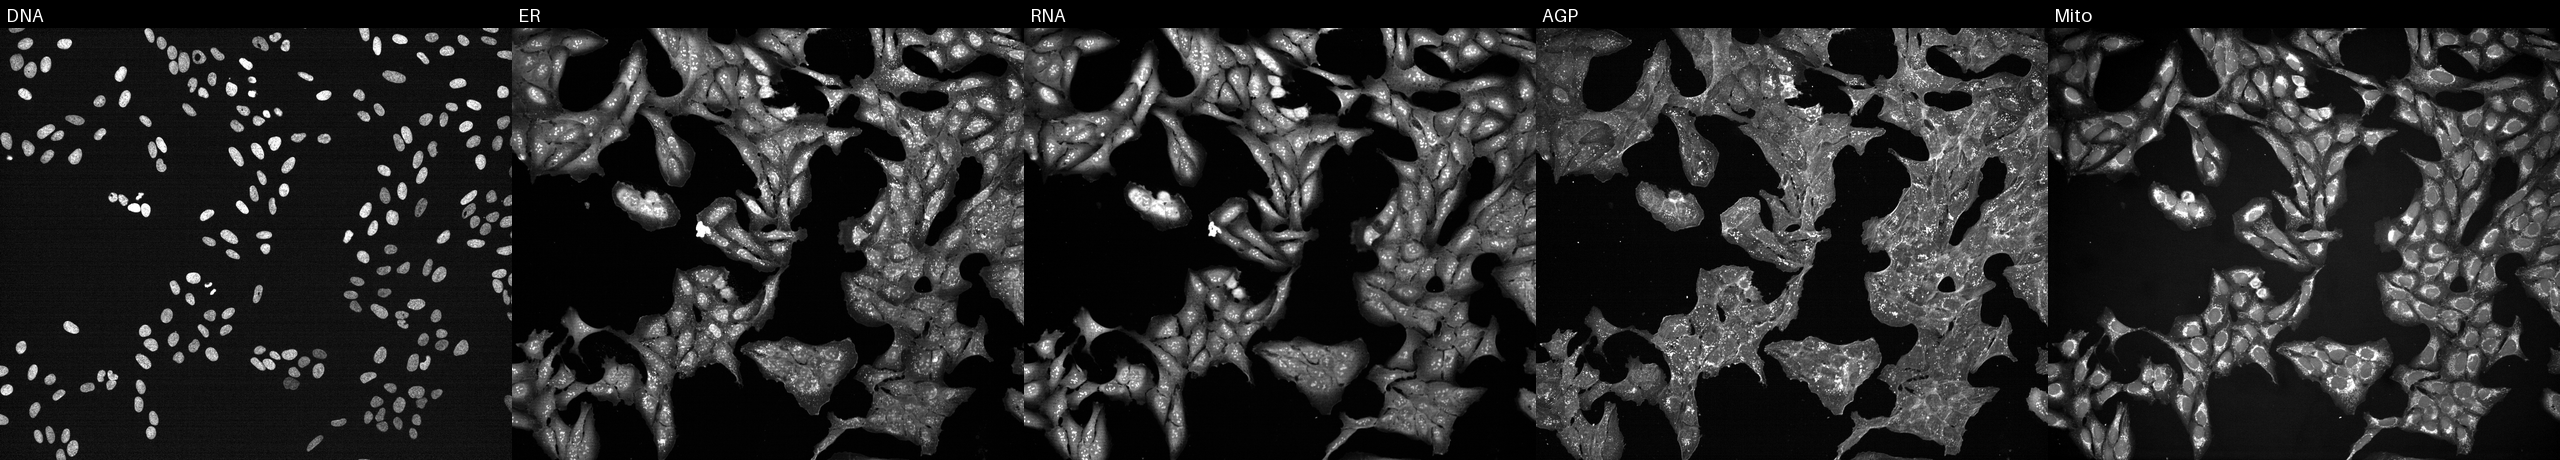
U2OS cells, Cell Painting assay, treated with a small-molecule compound (InChIKey RDOIQAHITMMDAJ-UHFFFAOYSA-N) [SMILES: CN(C)C(=O)C(CCN1CCC(O)(c2ccc(Cl)cc2)CC1)(c1ccccc1)c1ccccc1]. Panels show, left to right, DNA, ER, RNA, AGP, and Mito. Each panel is percentile-stretched 16-bit fluorescence.